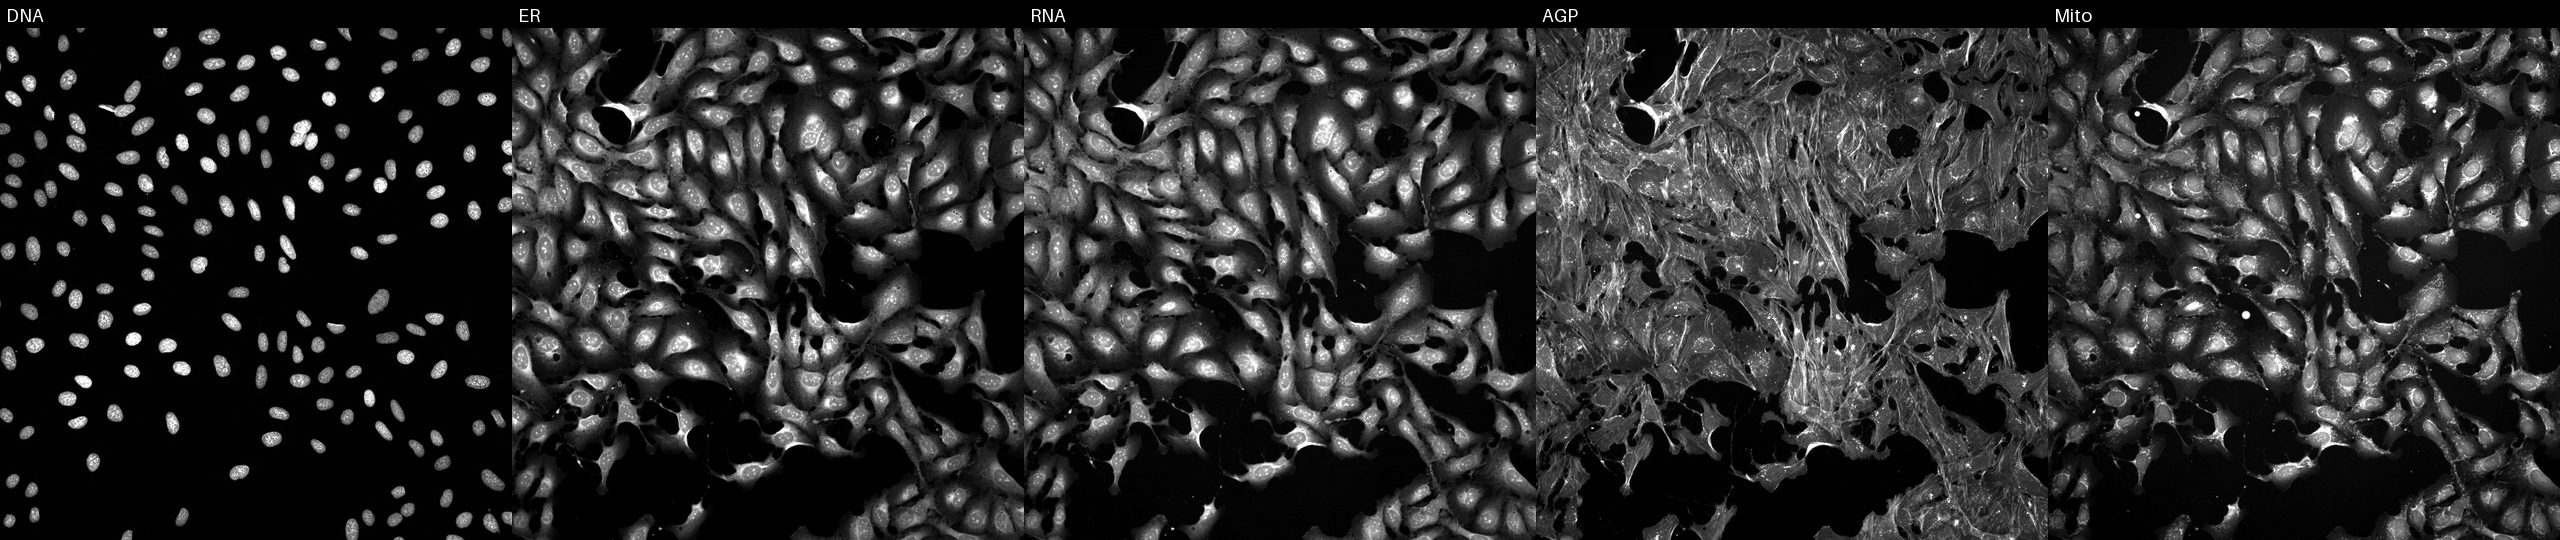
This image strip shows the five Cell Painting channels for a single field of U2OS cells exposed to the positive-control compound FK-866 (JUMP id JCP2022_046054). Panels show, left to right, DNA, ER, RNA, AGP, and Mito. Source 5, plate ACPJUM032, well D19.